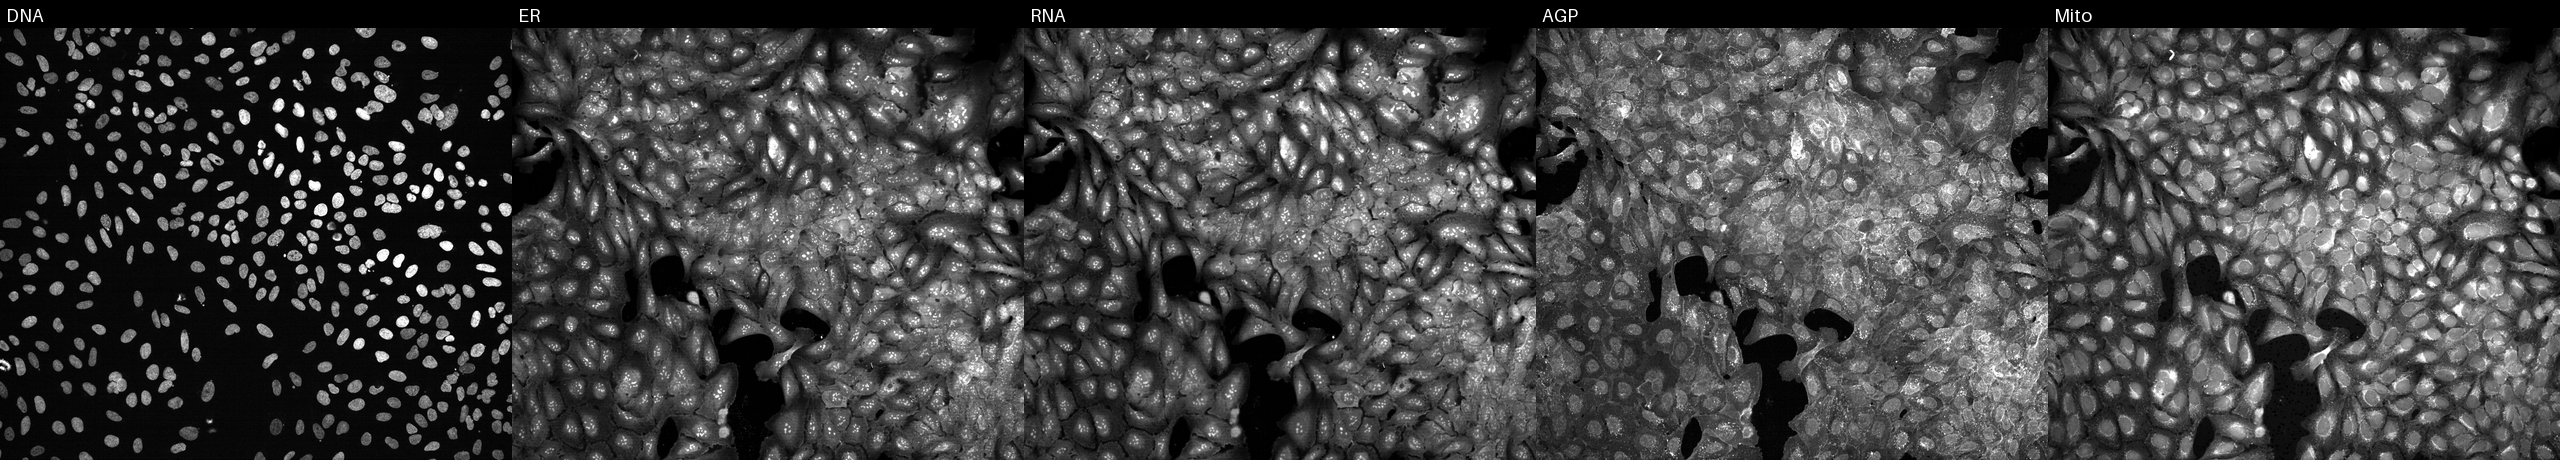
This image strip shows the five Cell Painting channels for a single field of U2OS cells CRISPR-edited to disrupt PADI4. From left to right: Hoechst 33342, concanavalin A, SYTO 14, phalloidin and WGA, MitoTracker.